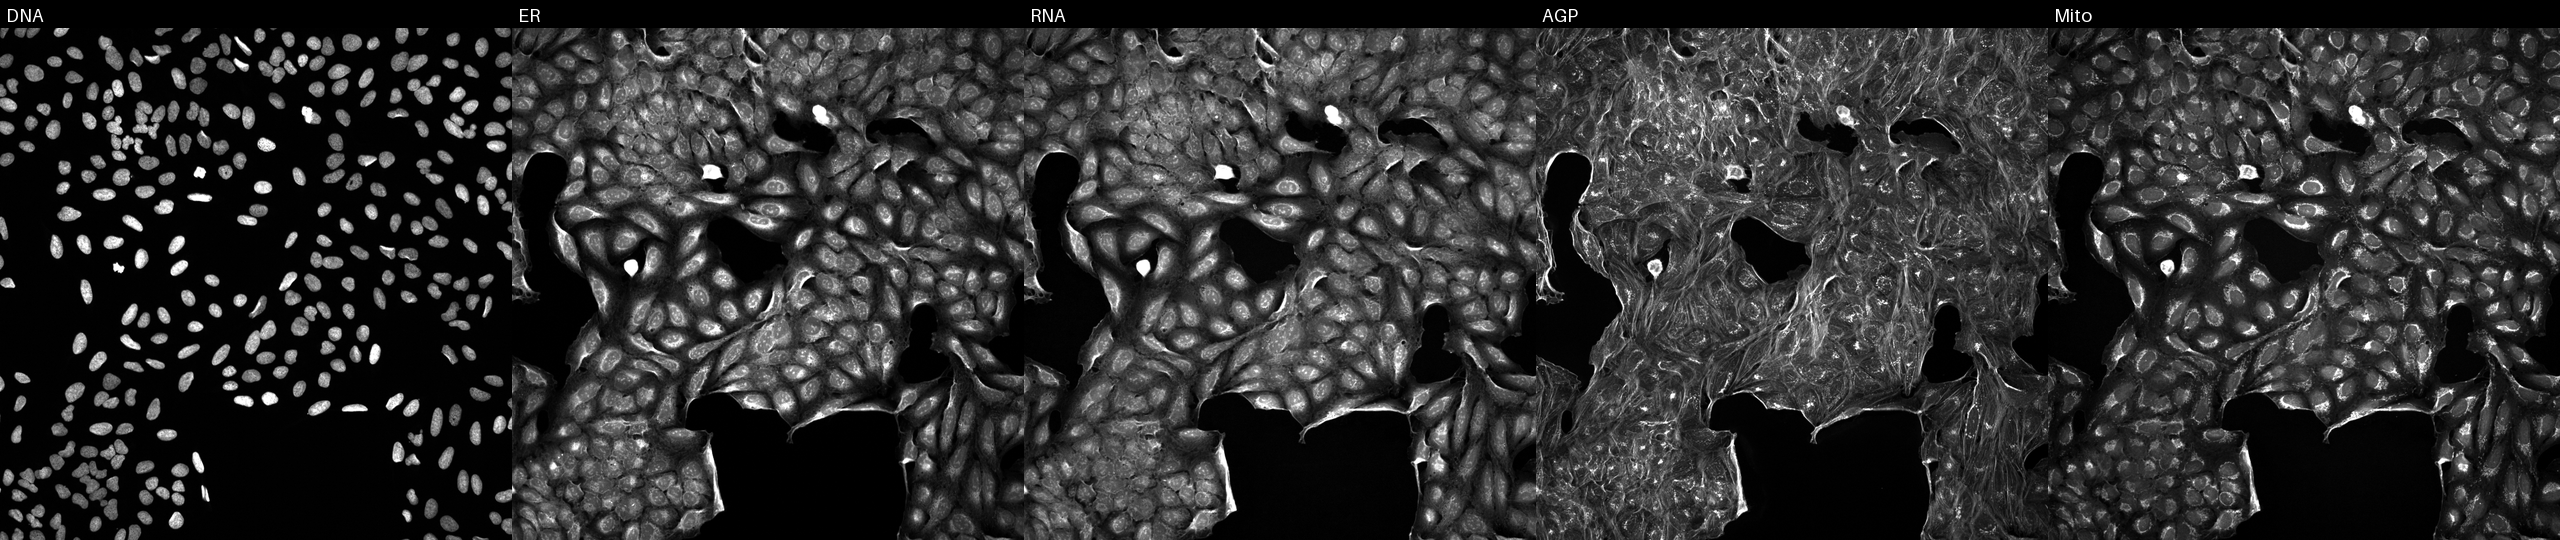
JUMP Cell Painting — TARGET2 plate. U2OS cells treated with a small-molecule compound (InChIKey QWJOPXDAQCDRRM-UHFFFAOYSA-N) [SMILES: Cc1cc(CN)cc(C)c1NC(=O)c1ccc(-c2cc(Cl)ccc2Cl)o1]. Panels show, left to right, DNA, ER, RNA, AGP, and Mito.